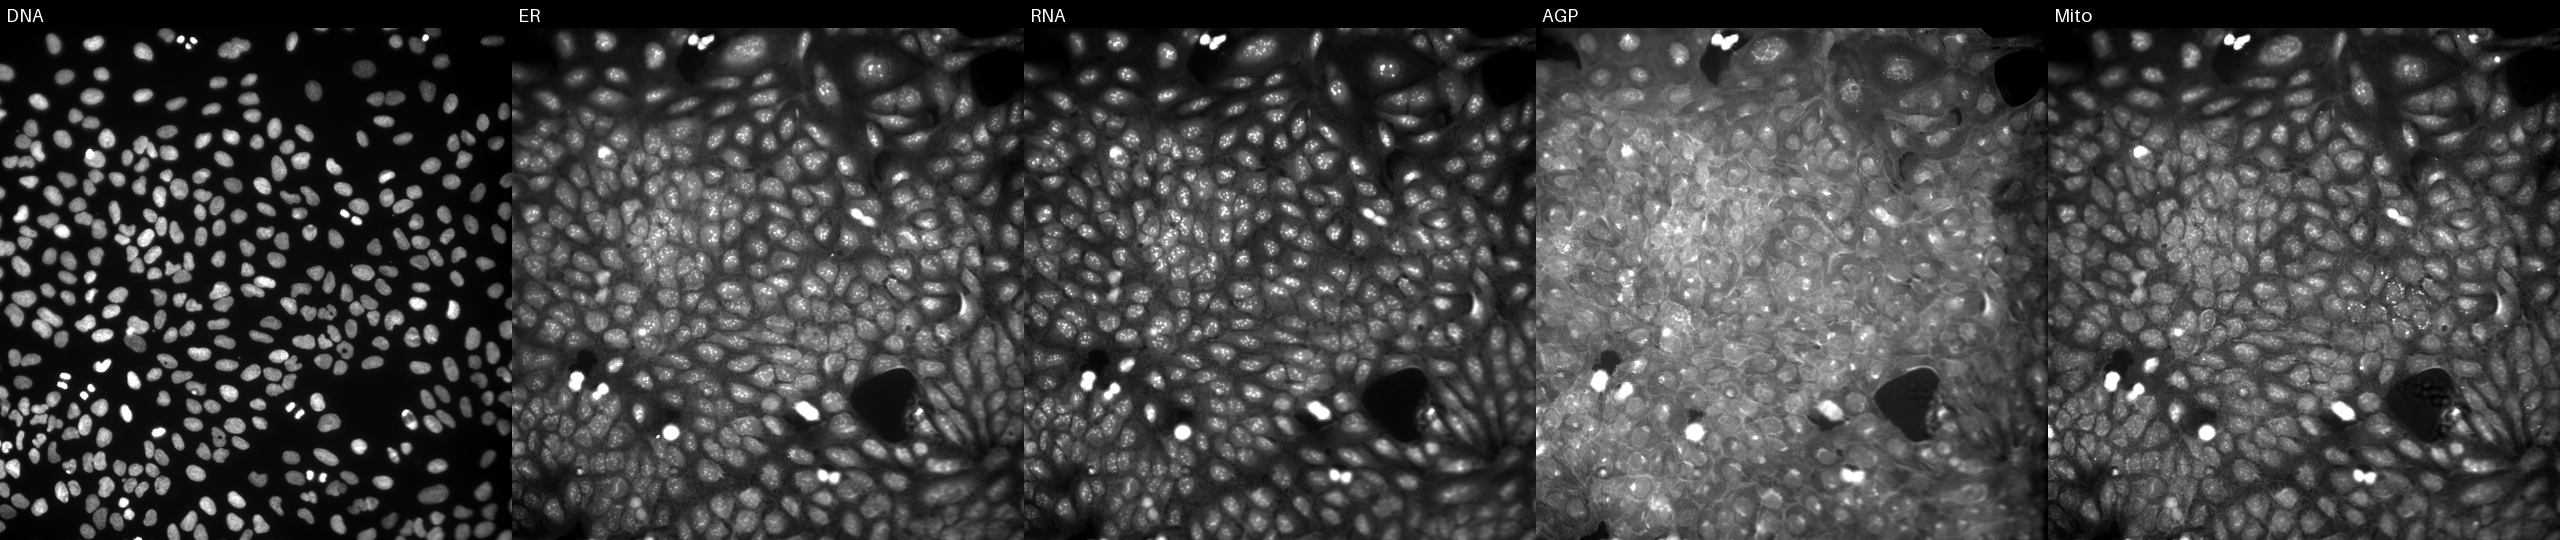
From left to right: DNA (nuclei); ER (endoplasmic reticulum); RNA (nucleoli and cytoplasmic RNA); AGP (actin cytoskeleton, Golgi, and plasma membrane); Mito (mitochondria). U2OS osteosarcoma cells treated with a small-molecule compound (InChIKey UCSIAIKECZQWLR-UHFFFAOYSA-N) (JUMP id JCP2022_088348). Cell Painting assay, JUMP-CP dataset.